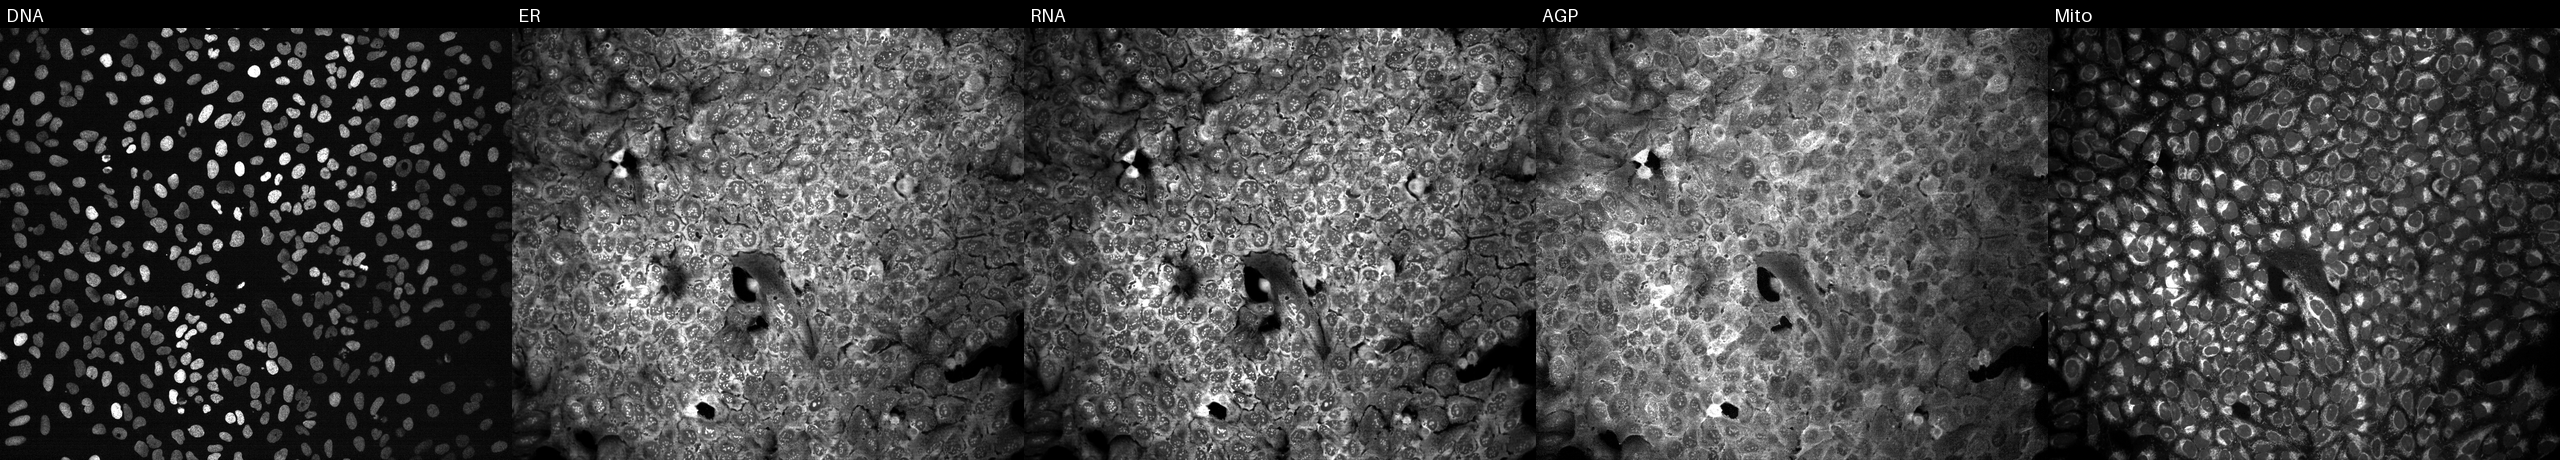
This image strip shows the five Cell Painting channels for a single field of U2OS cells CRISPR-edited to disrupt SLC2A5. The five panels, left to right, show Hoechst 33342, concanavalin A, SYTO 14, phalloidin and WGA, MitoTracker. Source 13, plate CP-CC9-R3-01, well H22.